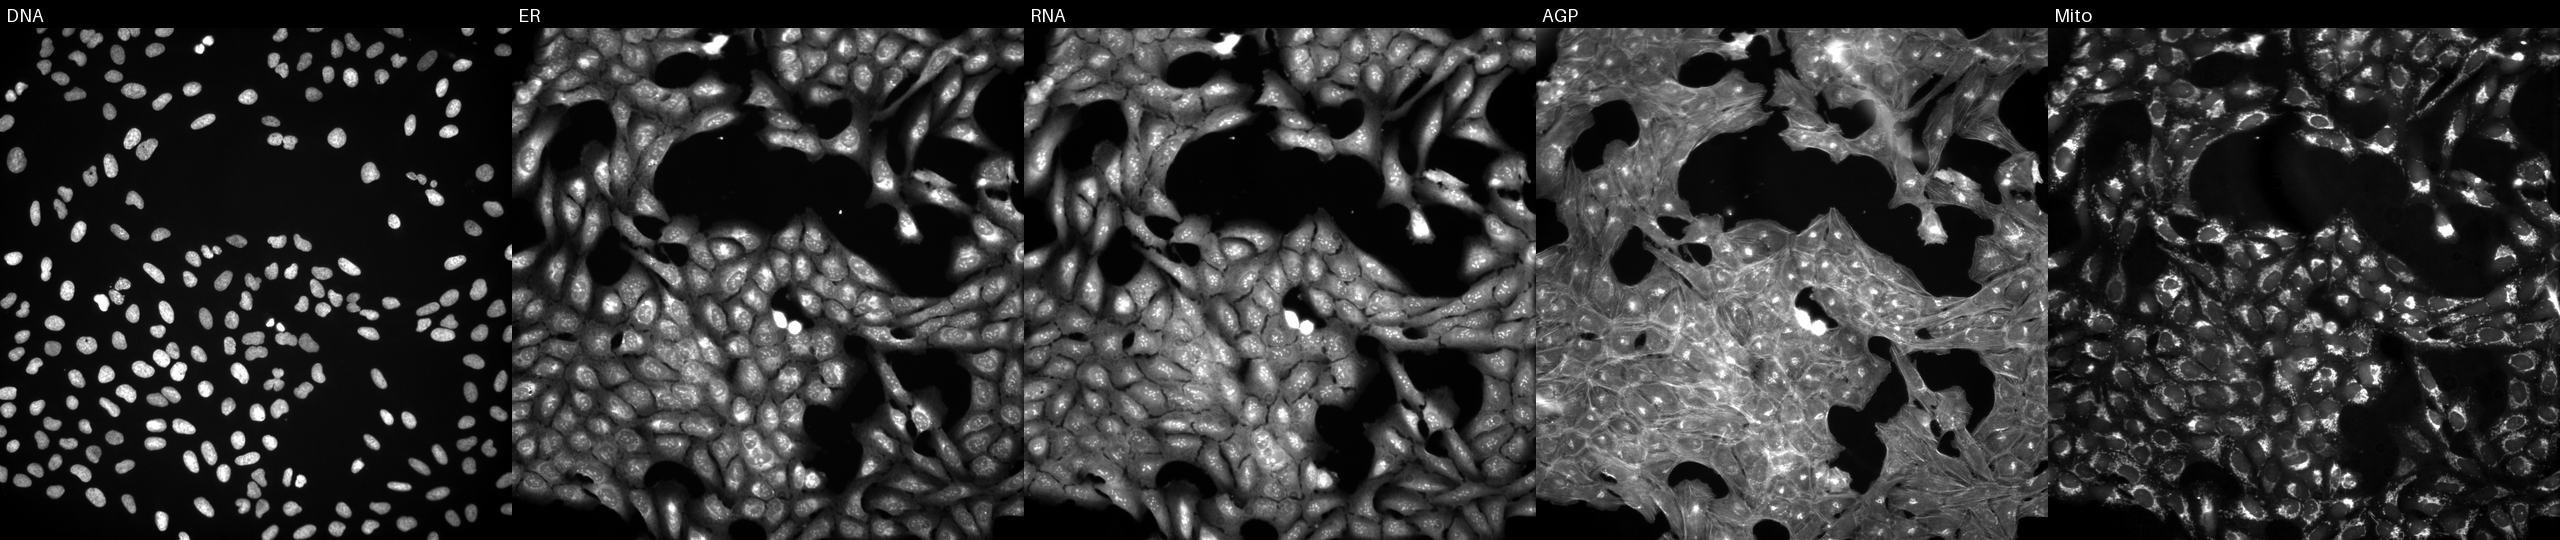
U2OS cells, Cell Painting assay, treated with a small-molecule compound [SMILES: O=C(O)CN1C(=O)c2cccc3cccc(c23)C1=O]. Channels (left→right): DNA, ER, RNA, AGP, and Mito. Each panel is percentile-stretched 16-bit fluorescence.